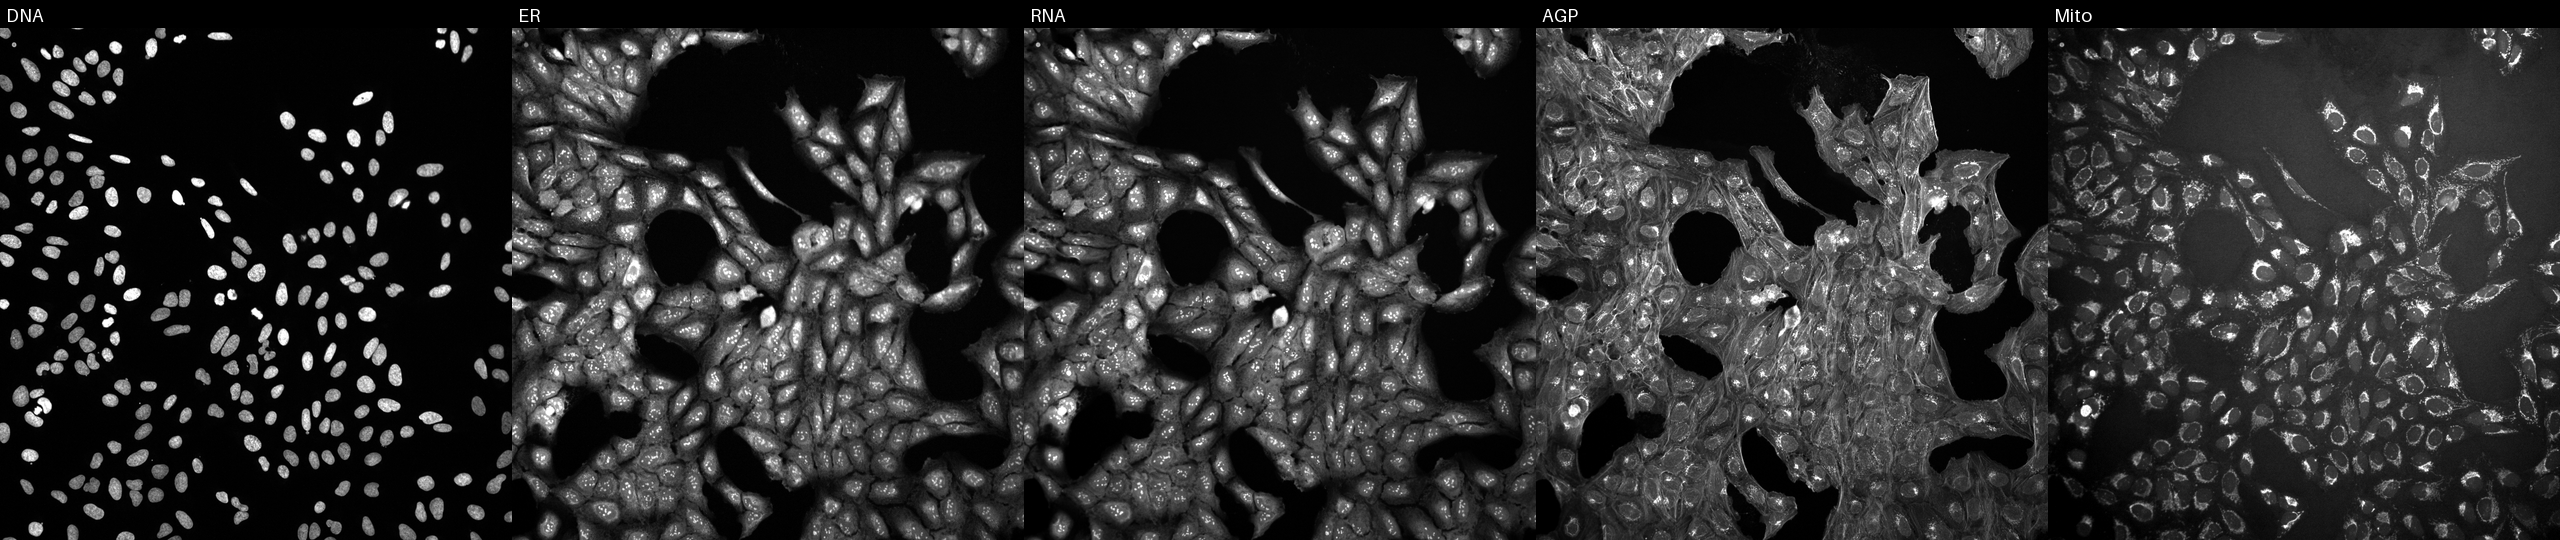
JUMP Cell Painting — COMPOUND plate. U2OS cells perturbed with a small-molecule compound (InChIKey ROYPKDGVOIBJJE-UHFFFAOYSA-N). From left to right: Hoechst 33342, concanavalin A, SYTO 14, phalloidin and WGA, MitoTracker. Source 10, plate Dest210531-152149, well F13.